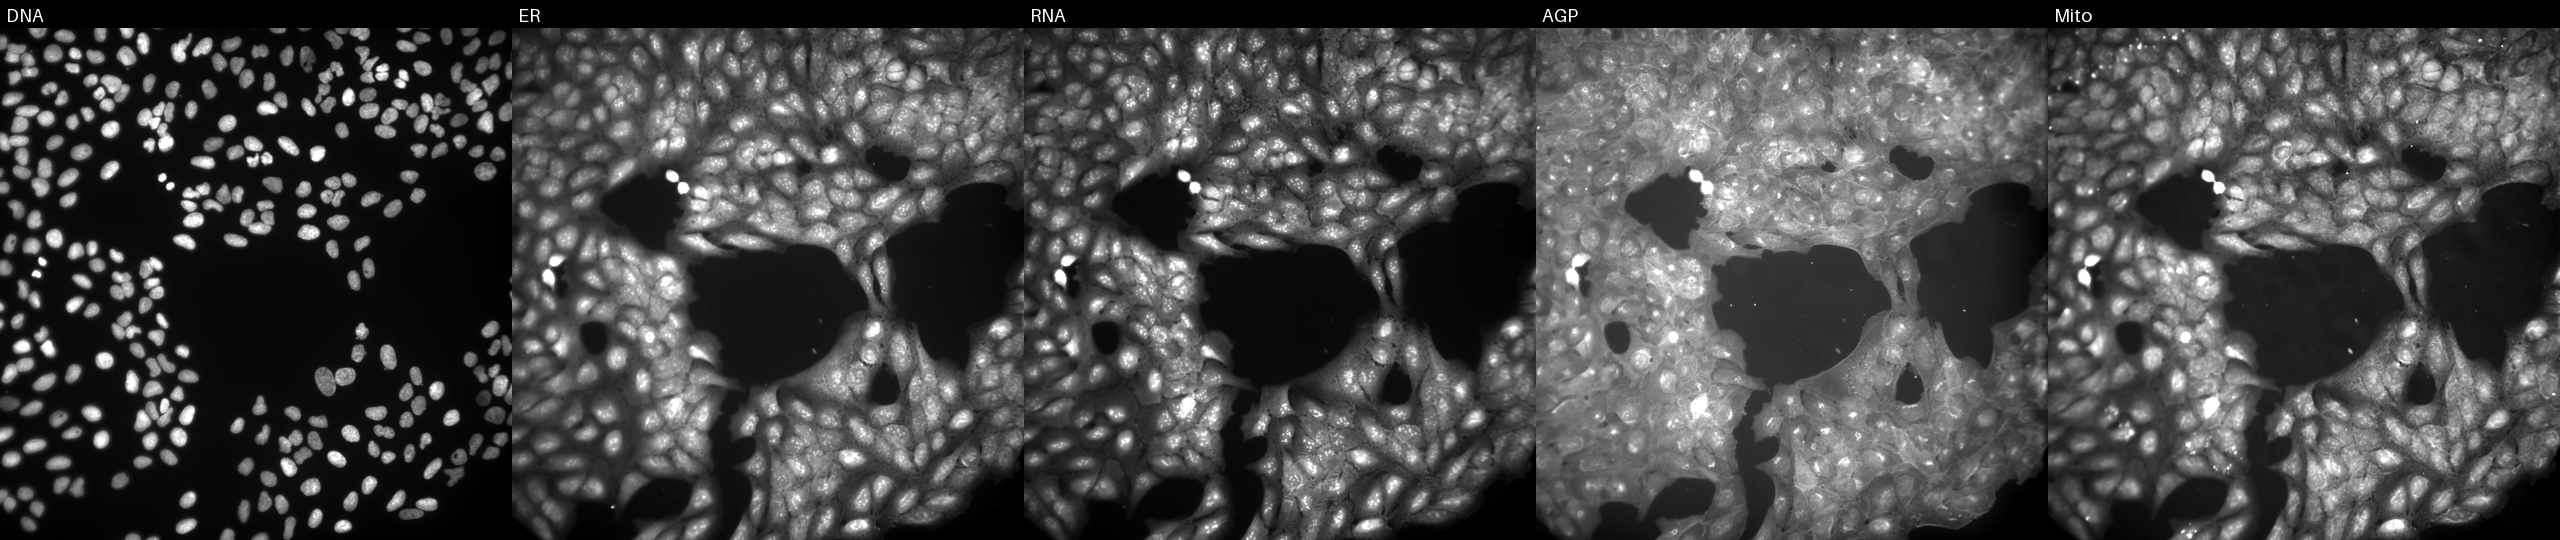
U2OS cells, Cell Painting assay, perturbed with a small-molecule compound (InChIKey ONSKPYHSULWDER-UHFFFAOYSA-N) [SMILES: COc1ccc(Br)cc1C1SCCN1S(=O)(=O)c1cccc(C)c1] (JUMP id JCP2022_064971). Panels show, left to right, DNA, ER, RNA, AGP, and Mito. Each panel is percentile-stretched 16-bit fluorescence. Source 9, plate GR00003381, well D46.